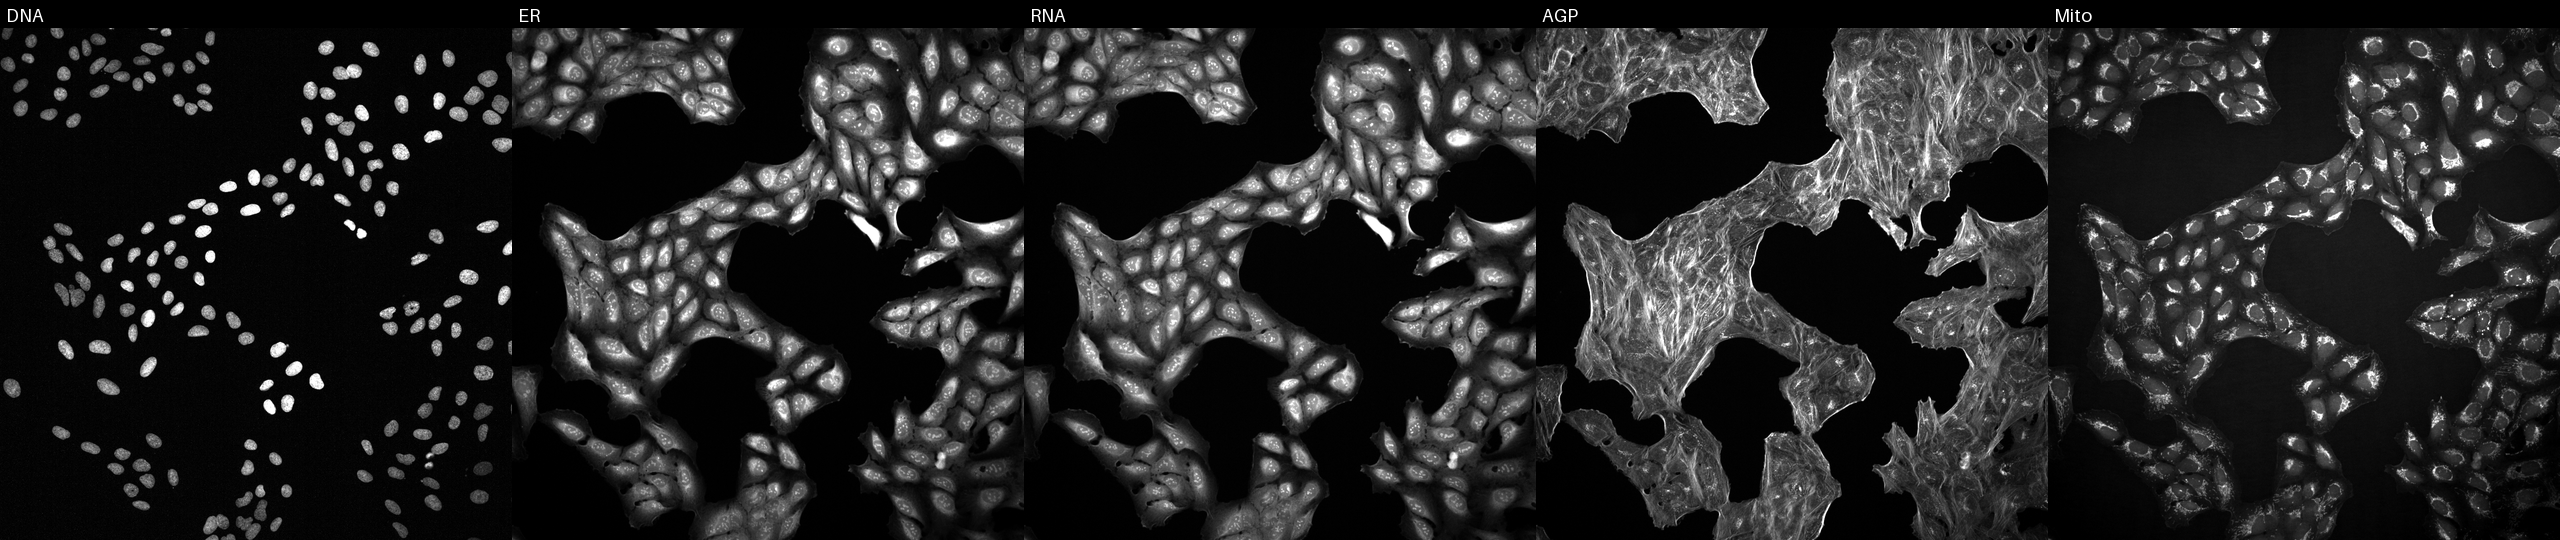
JUMP Cell Painting — COMPOUND plate. U2OS cells perturbed with a small-molecule compound (InChIKey FUGBPSJCFKIHQY-UHFFFAOYSA-N) [SMILES: CCc1ccc(OCCNC(=O)c2ccccc2SCc2ccccc2)cc1] (JUMP id JCP2022_022994). Panels show, left to right, Hoechst 33342, concanavalin A, SYTO 14, phalloidin and WGA, MitoTracker.